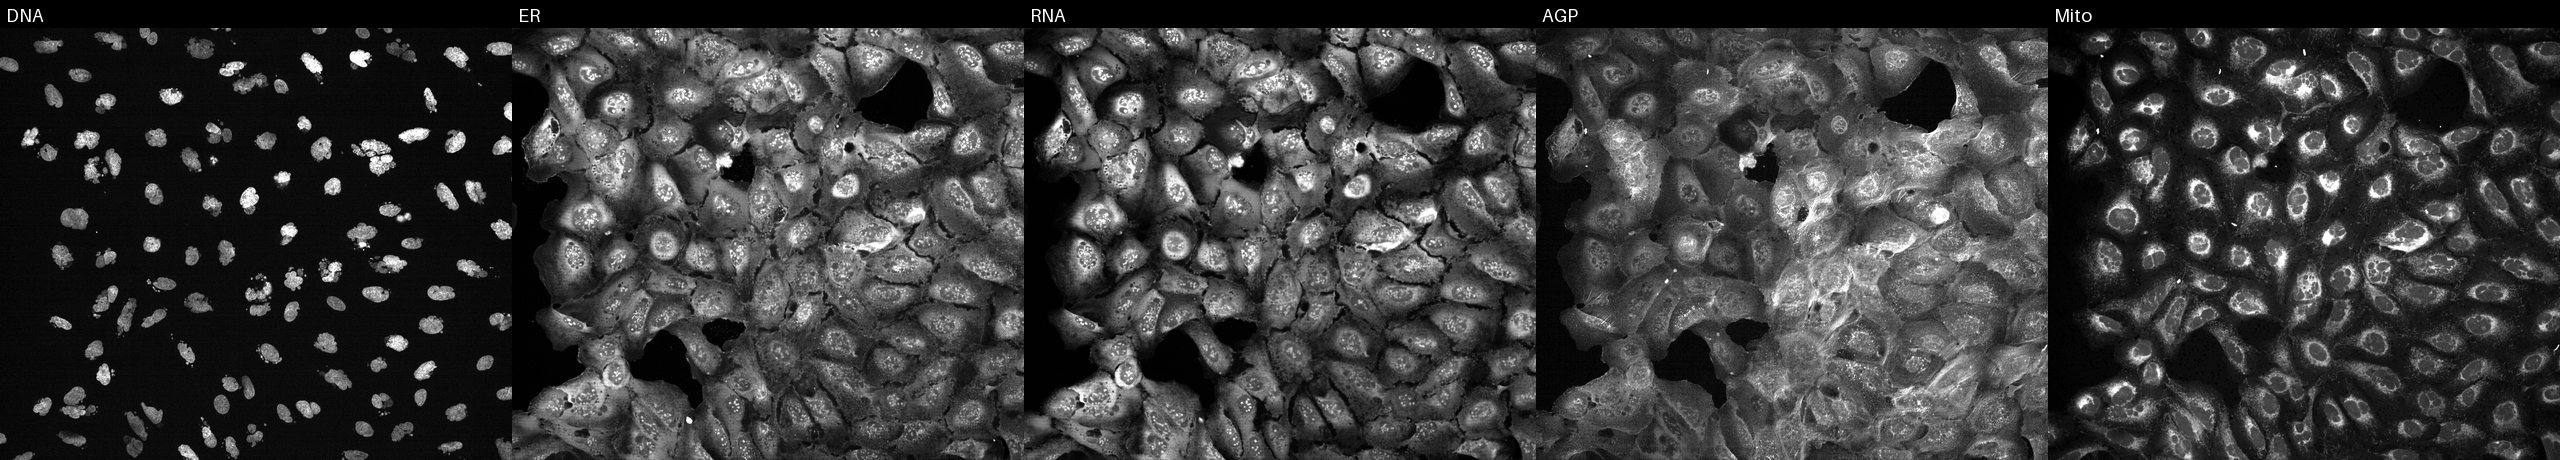
Five-channel Cell Painting image of U2OS cells treated with AMG900 (positive-control compound) (JUMP id JCP2022_037716). Channels (left→right): Hoechst 33342, concanavalin A, SYTO 14, phalloidin and WGA, MitoTracker. Source 13, plate CP-CC9-R2-01, well O24.